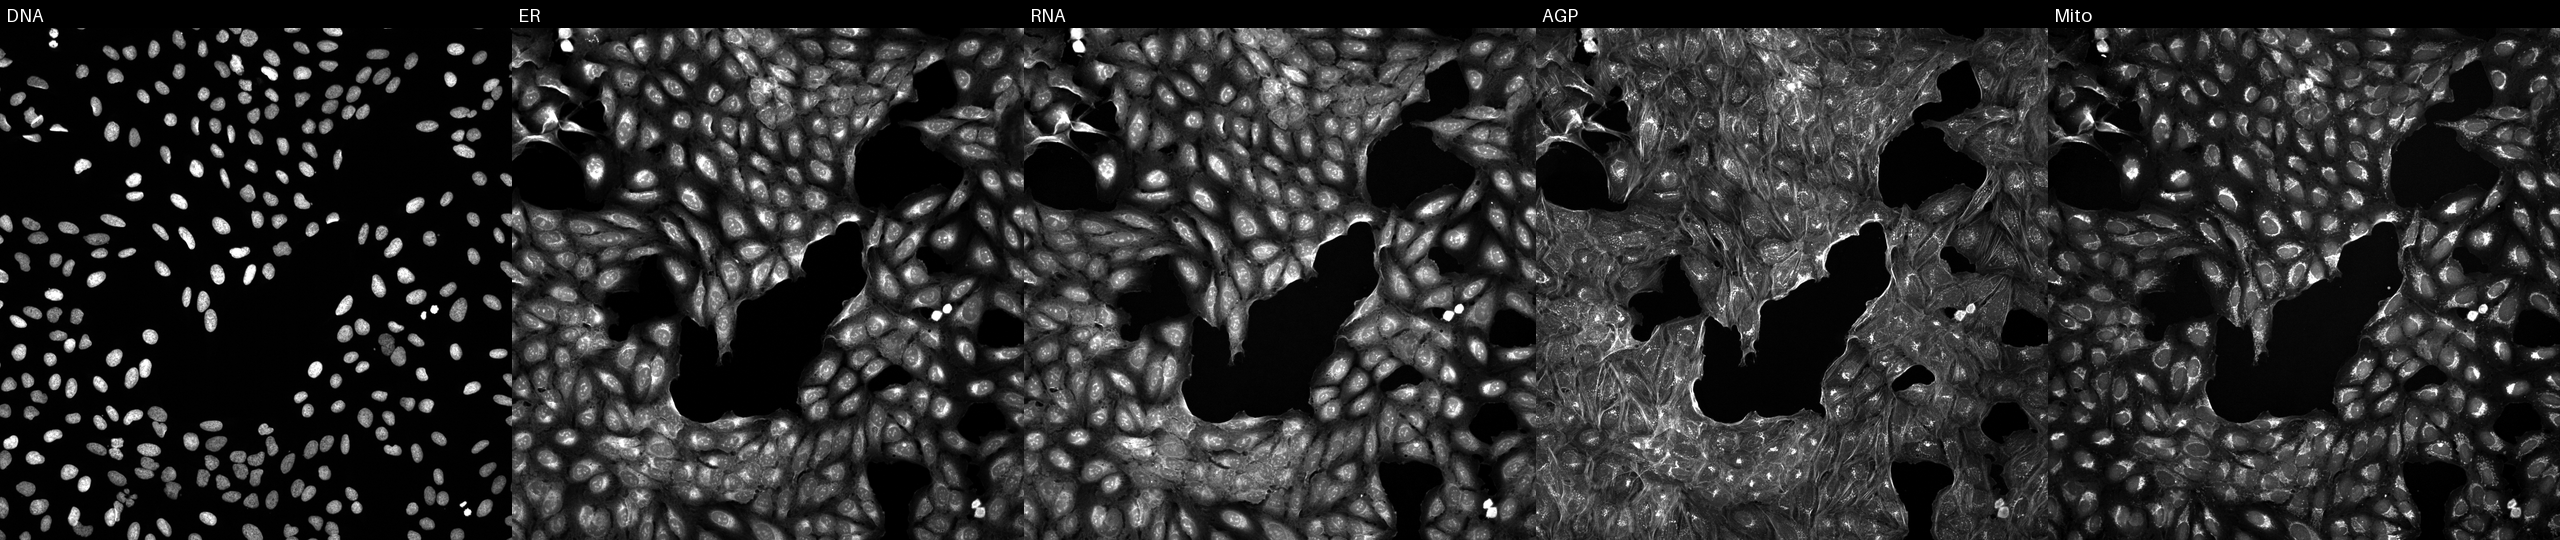
Five-channel Cell Painting image of U2OS cells exposed to a small-molecule compound (JUMP id JCP2022_033936). Panels show, left to right, DNA, ER, RNA, AGP, and Mito. Source 5, plate ACPJUM051, well F17.